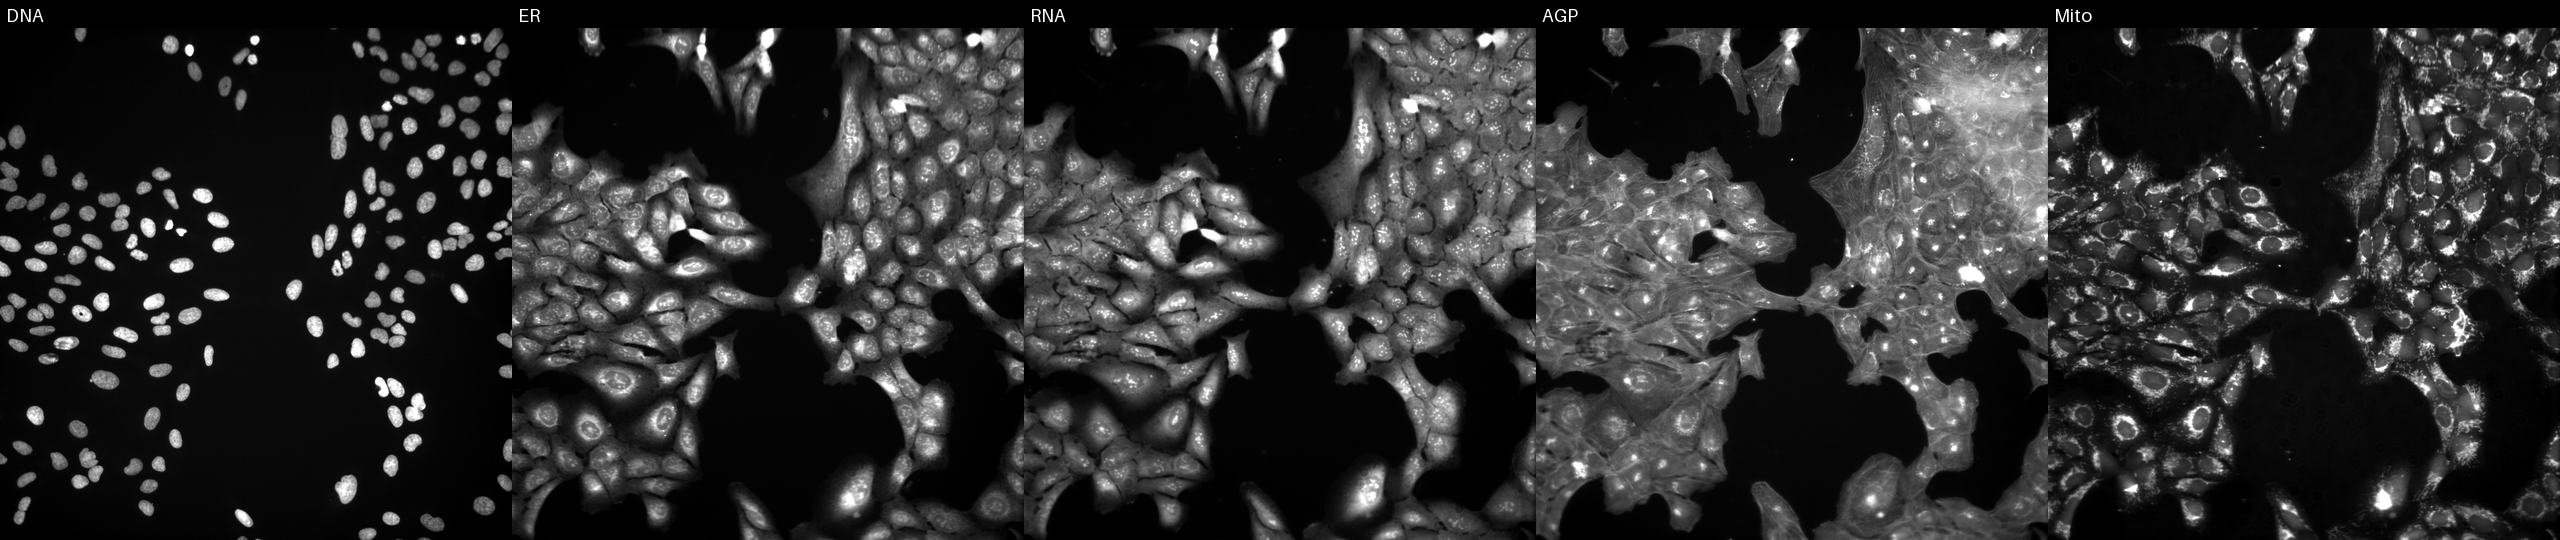
JUMP Cell Painting — COMPOUND plate. U2OS cells treated with a small-molecule compound (JUMP id JCP2022_108866). From left to right: DNA (nuclei); ER (endoplasmic reticulum); RNA (nucleoli and cytoplasmic RNA); AGP (actin cytoskeleton, Golgi, and plasma membrane); Mito (mitochondria). Source 3, plate BR5867a3, well A08.